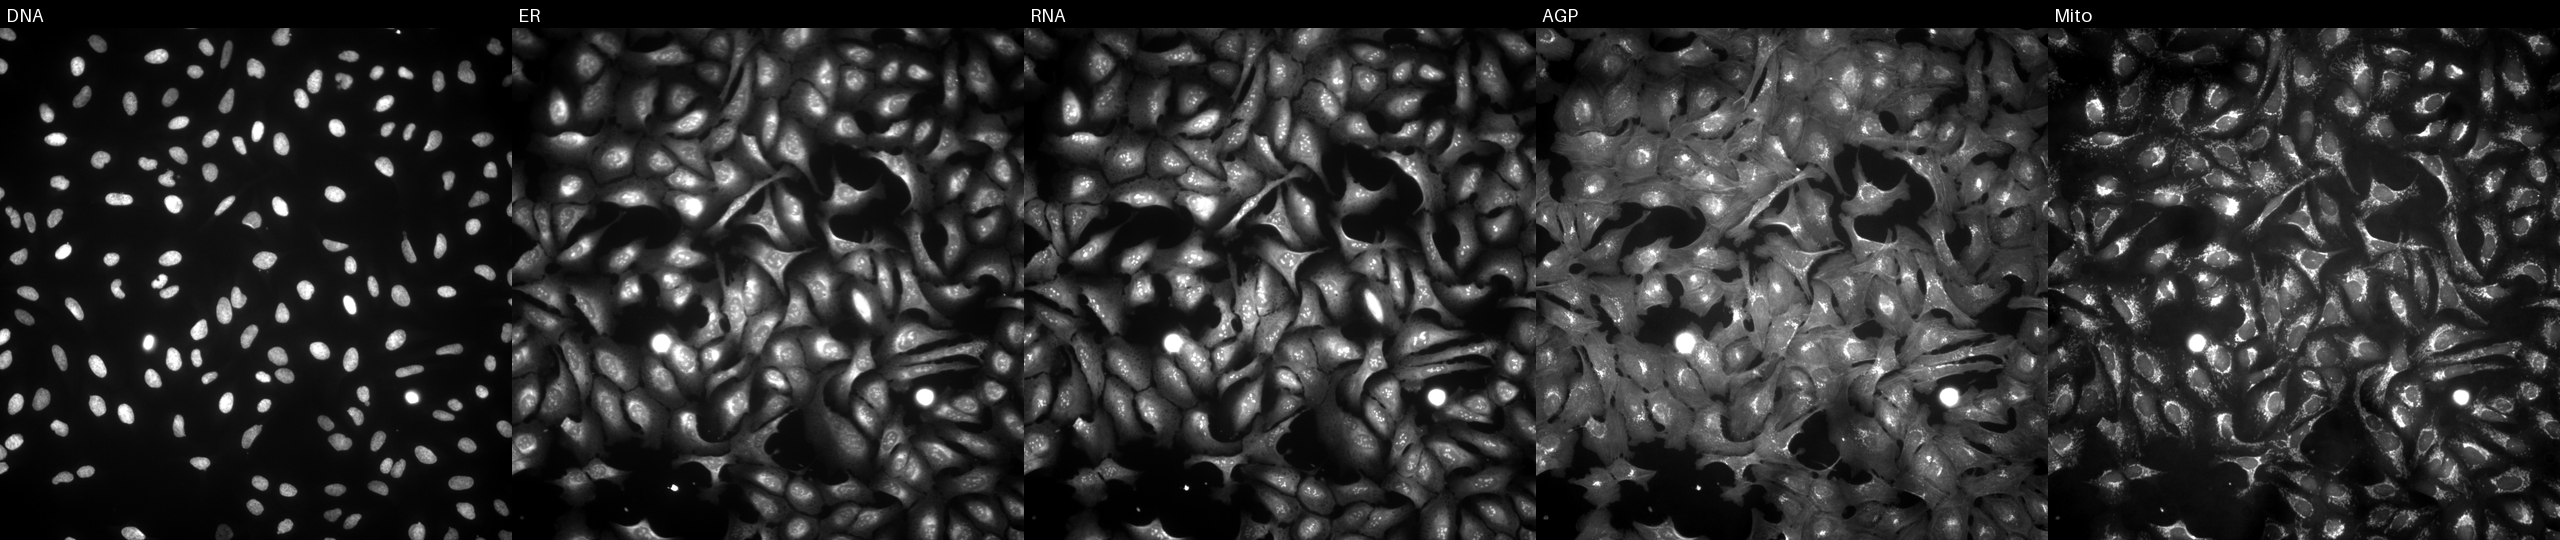
U2OS cells, Cell Painting assay, with MMP3 overexpressed (ORF). From left to right: DNA (nuclei); ER (endoplasmic reticulum); RNA (nucleoli and cytoplasmic RNA); AGP (actin cytoskeleton, Golgi, and plasma membrane); Mito (mitochondria). Each panel is percentile-stretched 16-bit fluorescence.